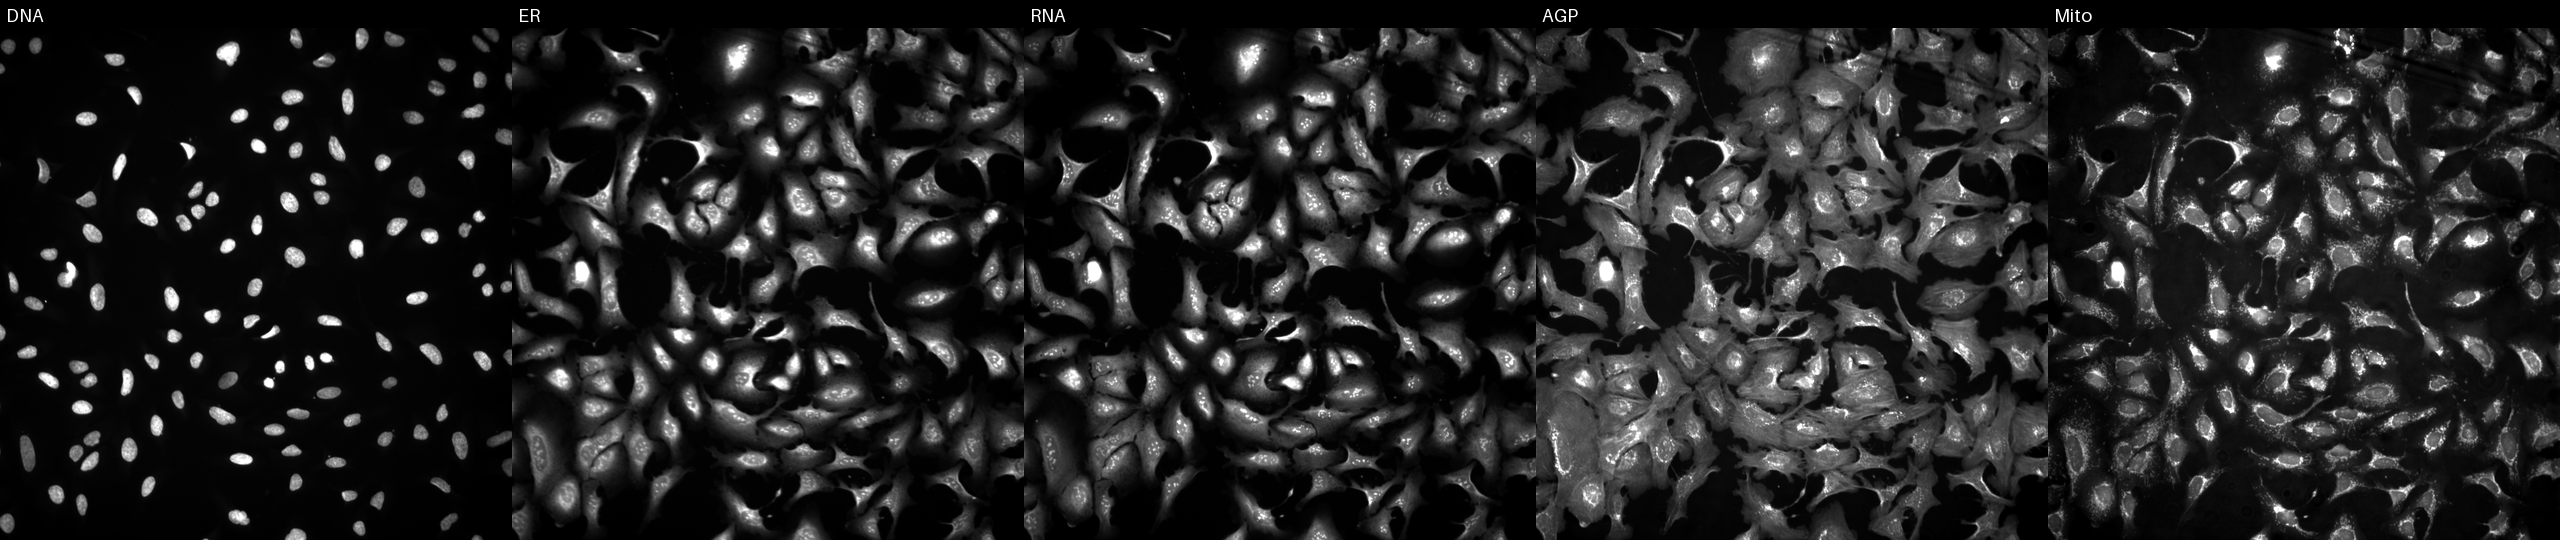
The five panels, left to right, show Hoechst 33342, concanavalin A, SYTO 14, phalloidin and WGA, MitoTracker. U2OS osteosarcoma cells overexpressing FYN via ORF transduction (JUMP id JCP2022_913679). Cell Painting assay, JUMP-CP dataset. Source 4, plate BR00123945, well L03.